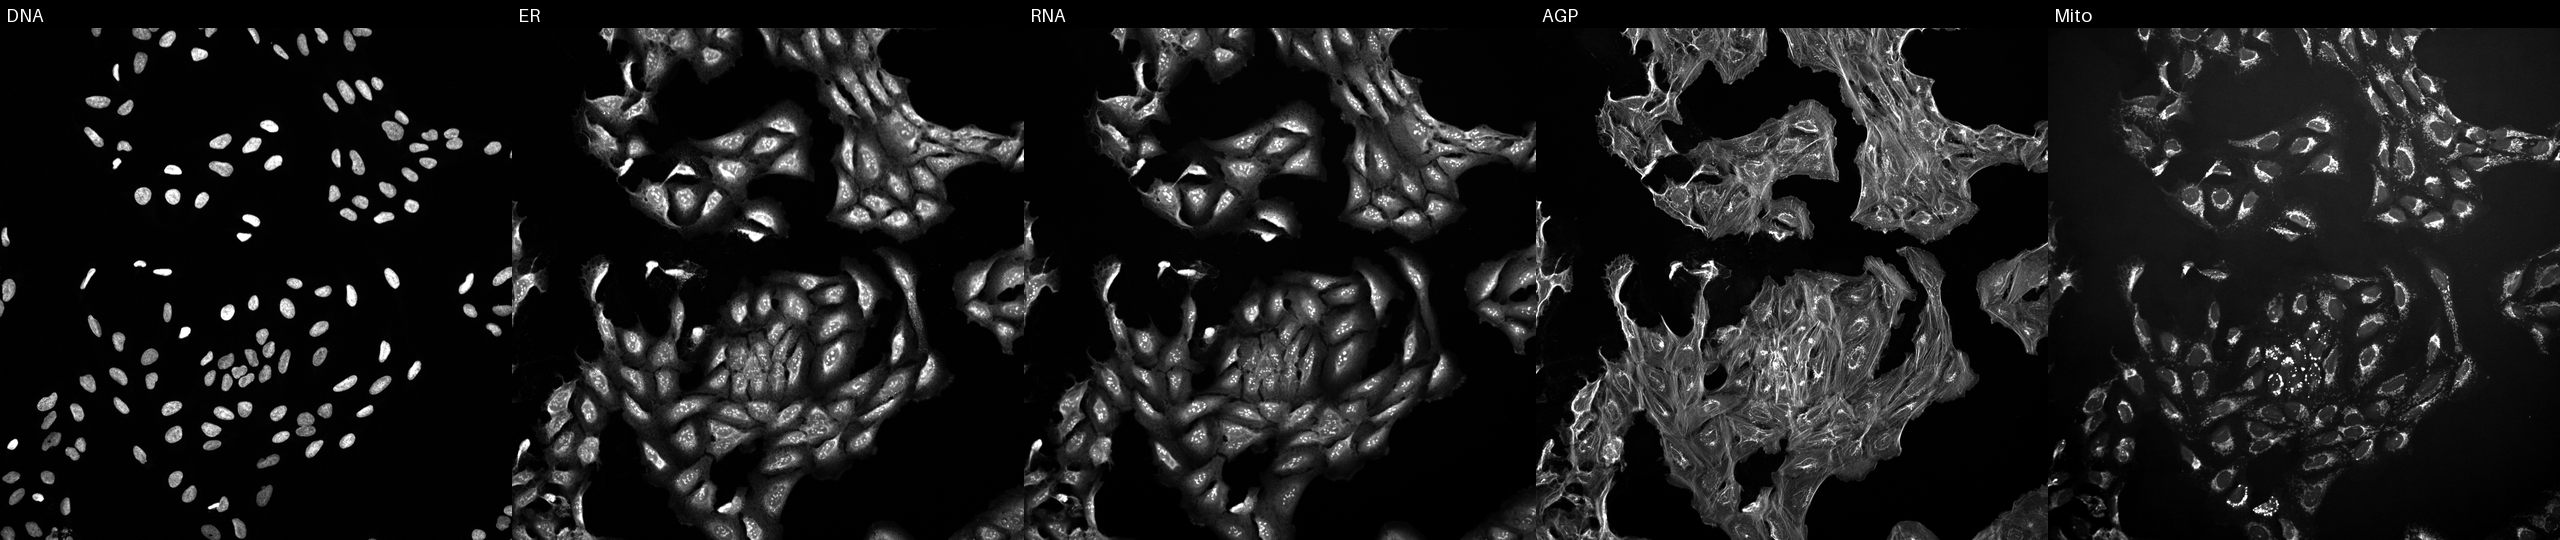
JUMP Cell Painting — TARGET2 plate. U2OS cells perturbed with a small-molecule compound (InChIKey PFHDWRIVDDIFRP-UHFFFAOYSA-N). From left to right: DNA, ER, RNA, AGP, and Mito. Source 10, plate Dest210726-160150, well F07.